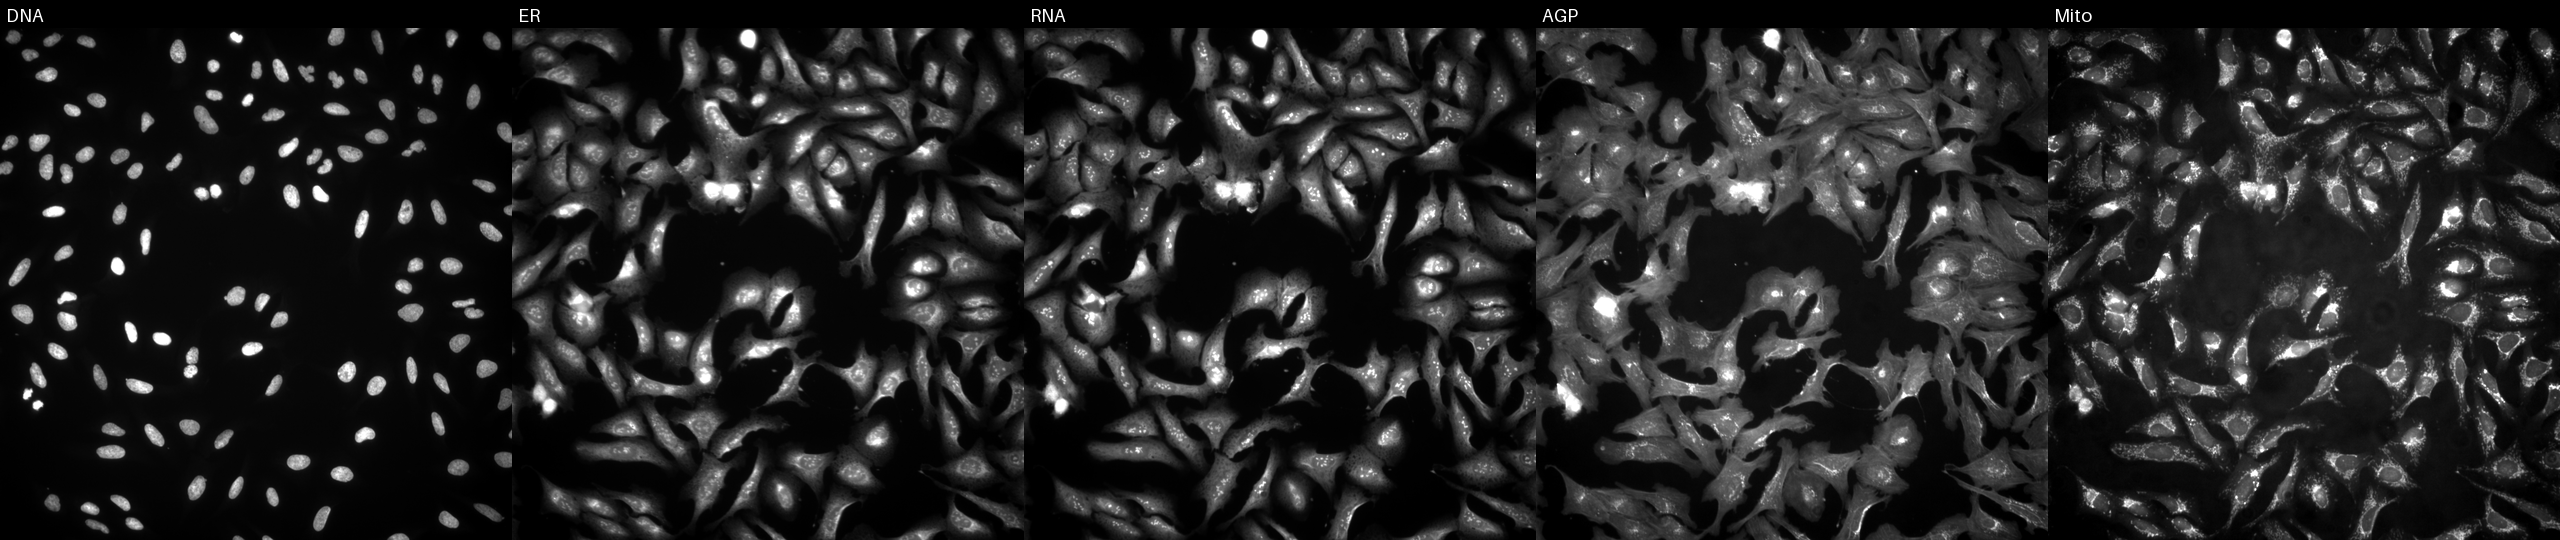
Channels (left→right): Hoechst 33342, concanavalin A, SYTO 14, phalloidin and WGA, MitoTracker. U2OS osteosarcoma cells expressing HcRed (ORF negative control). Cell Painting assay, JUMP-CP dataset. Source 4, plate BR00123509, well J09.